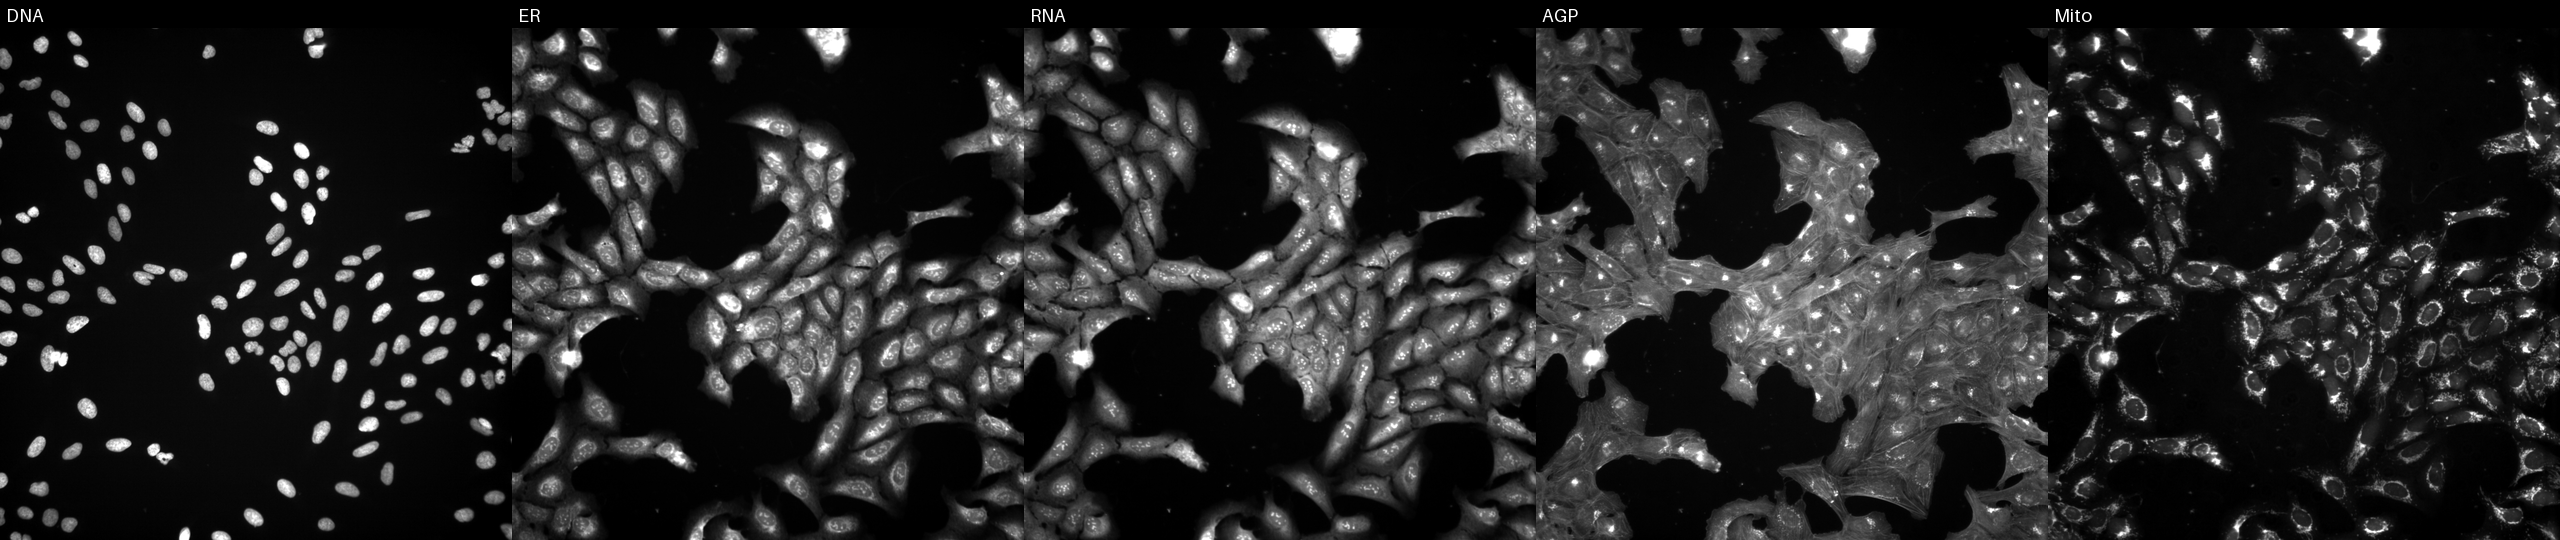
U2OS cells, Cell Painting assay, perturbed with a small-molecule compound (InChIKey BXNFCLORCWACCR-UHFFFAOYSA-N) (JUMP id JCP2022_009315). From left to right: Hoechst 33342, concanavalin A, SYTO 14, phalloidin and WGA, MitoTracker. Each panel is percentile-stretched 16-bit fluorescence.